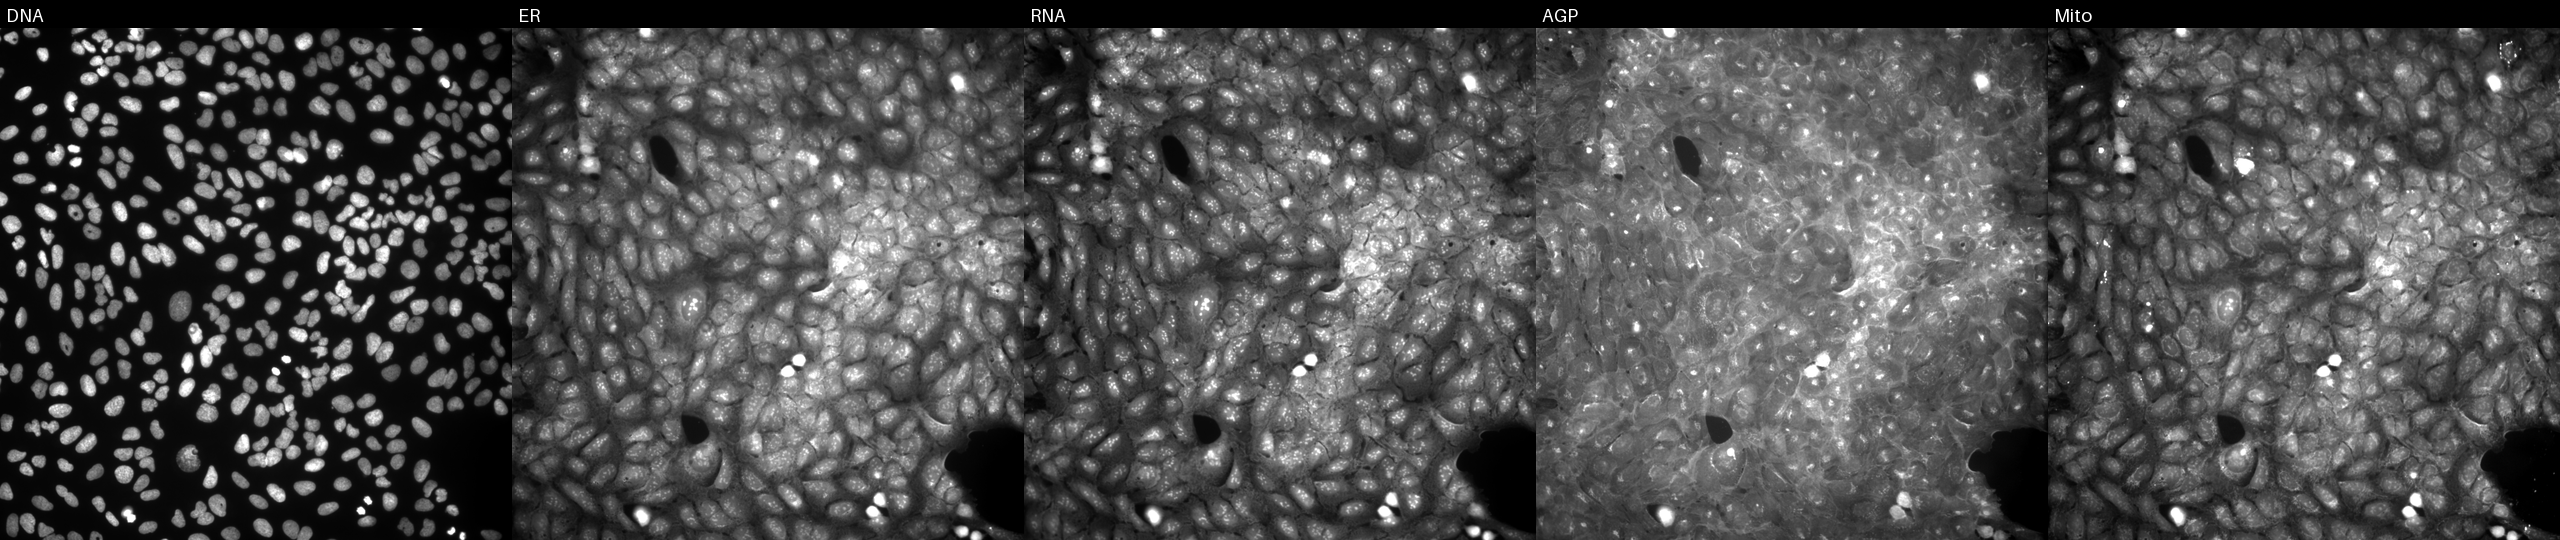
This image strip shows the five Cell Painting channels for a single field of U2OS cells perturbed with a small-molecule compound (InChIKey QBTSDLULPYTFCR-UHFFFAOYSA-N). Channels (left→right): DNA (nuclei); ER (endoplasmic reticulum); RNA (nucleoli and cytoplasmic RNA); AGP (actin cytoskeleton, Golgi, and plasma membrane); Mito (mitochondria). Source 9, plate GR00003381, well U22.